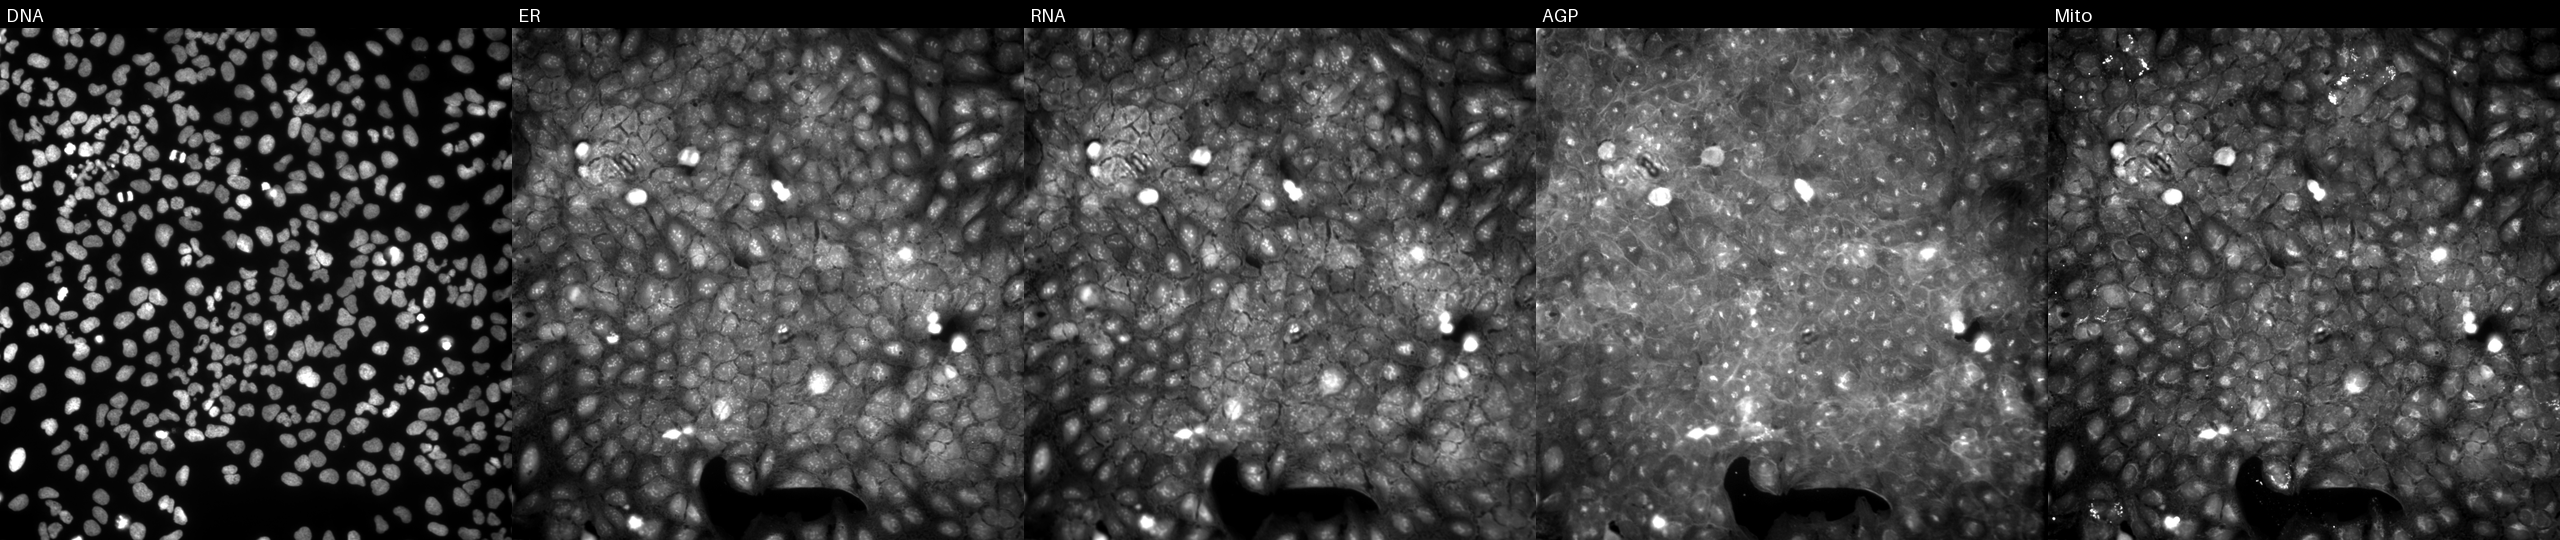
JUMP Cell Painting — COMPOUND plate. U2OS cells perturbed with a small-molecule compound [SMILES: O=C(c1ccncc1)N(c1ccc2oc3c(c2c1)CCCC3)S(=O)(=O)c1ccc(F)cc1]. Channels (left→right): DNA (nuclei); ER (endoplasmic reticulum); RNA (nucleoli and cytoplasmic RNA); AGP (actin cytoskeleton, Golgi, and plasma membrane); Mito (mitochondria).